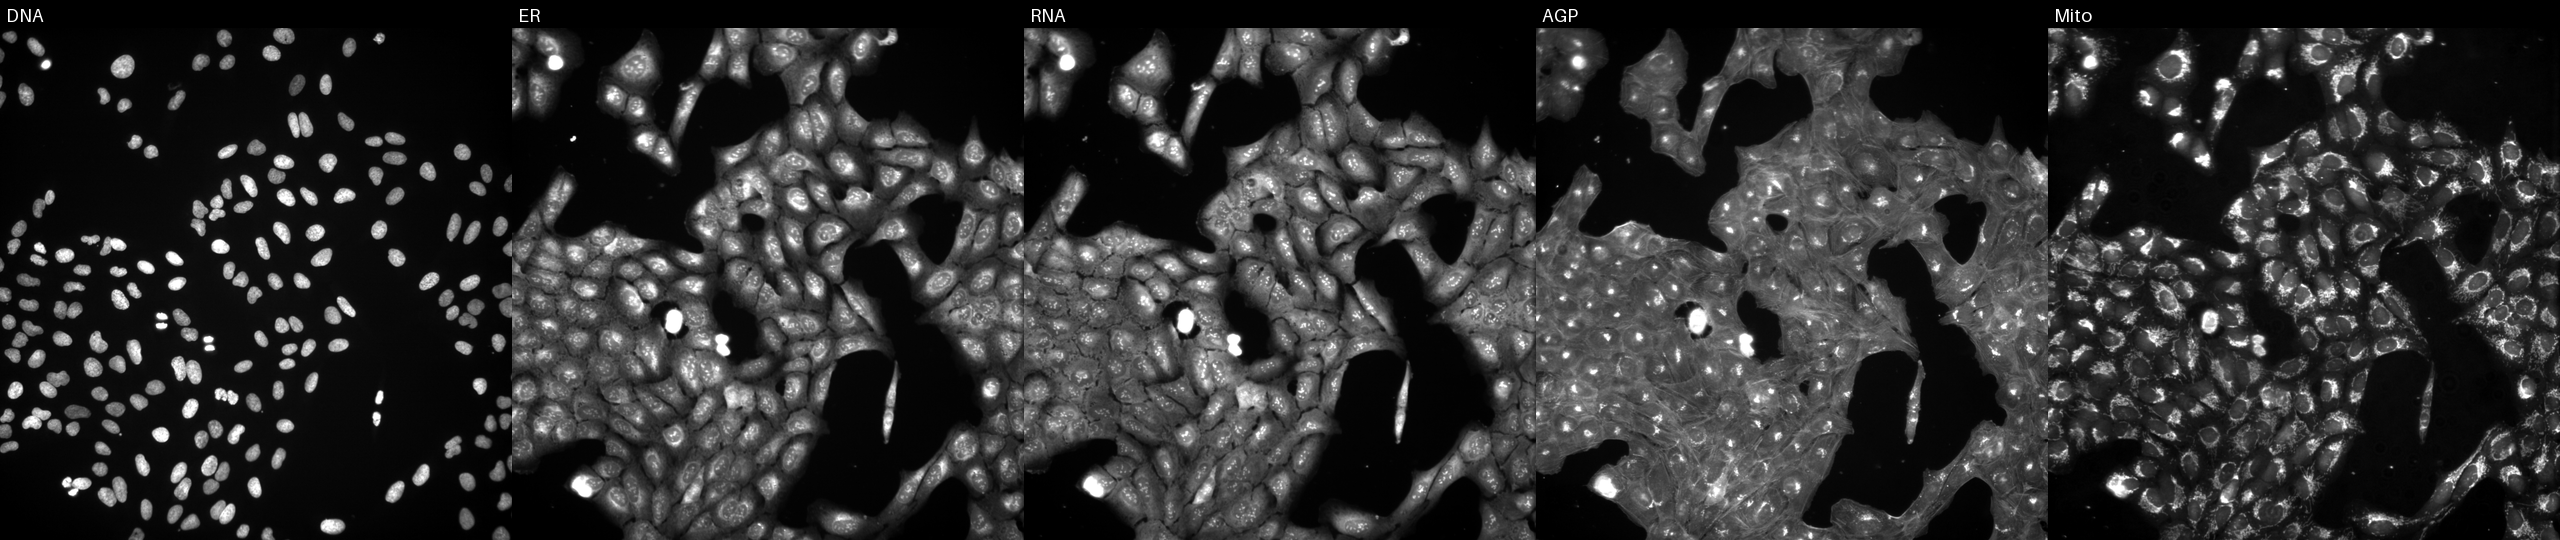
Channels (left→right): Hoechst 33342, concanavalin A, SYTO 14, phalloidin and WGA, MitoTracker. U2OS osteosarcoma cells exposed to a small-molecule compound. Cell Painting assay, JUMP-CP dataset. Source 3, plate JCPQC052, well C12.